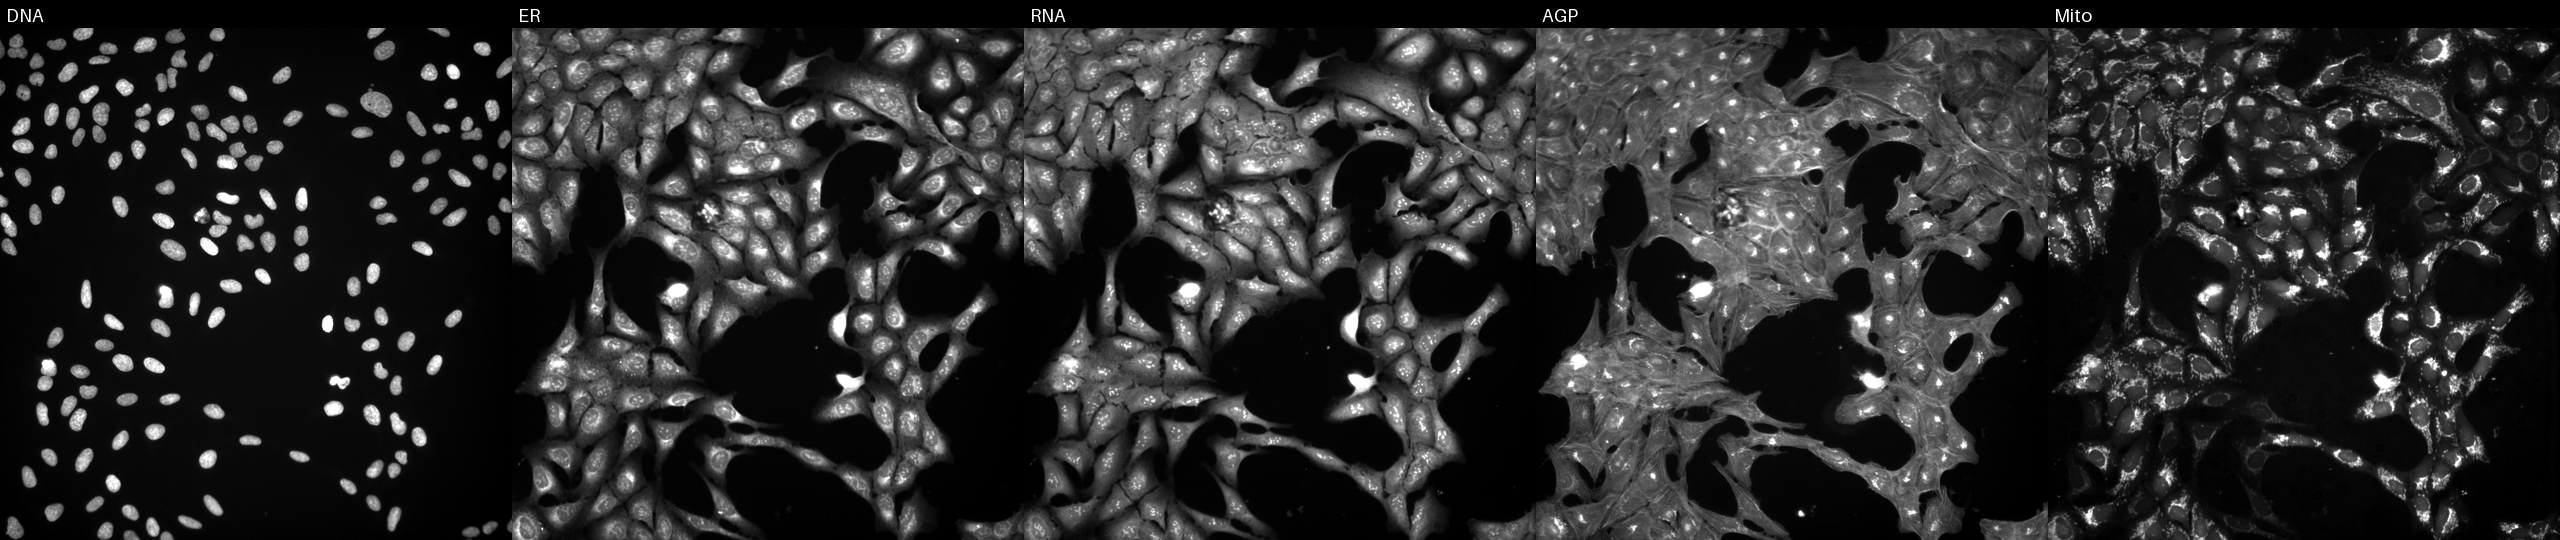
Channels (left→right): DNA, ER, RNA, AGP, and Mito. U2OS osteosarcoma cells treated with a small-molecule compound (InChIKey XXJWGZCUPNFLBF-UHFFFAOYSA-N). Cell Painting assay, JUMP-CP dataset.